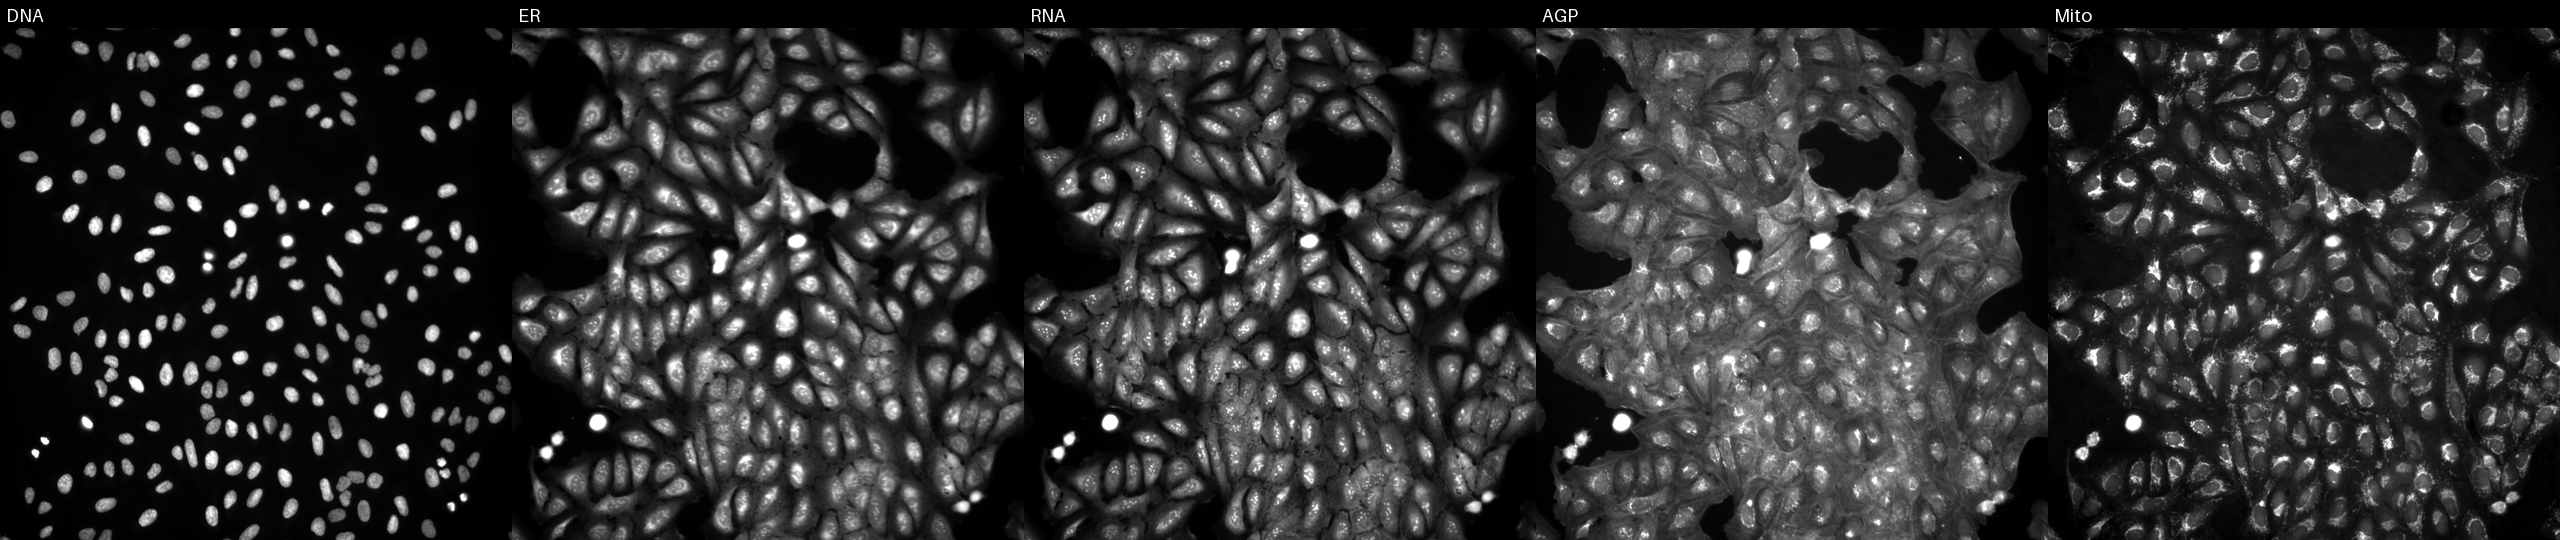
From left to right: Hoechst 33342, concanavalin A, SYTO 14, phalloidin and WGA, MitoTracker. U2OS osteosarcoma cells untreated (empty-well control) (JUMP id JCP2022_999999). Cell Painting assay, JUMP-CP dataset.